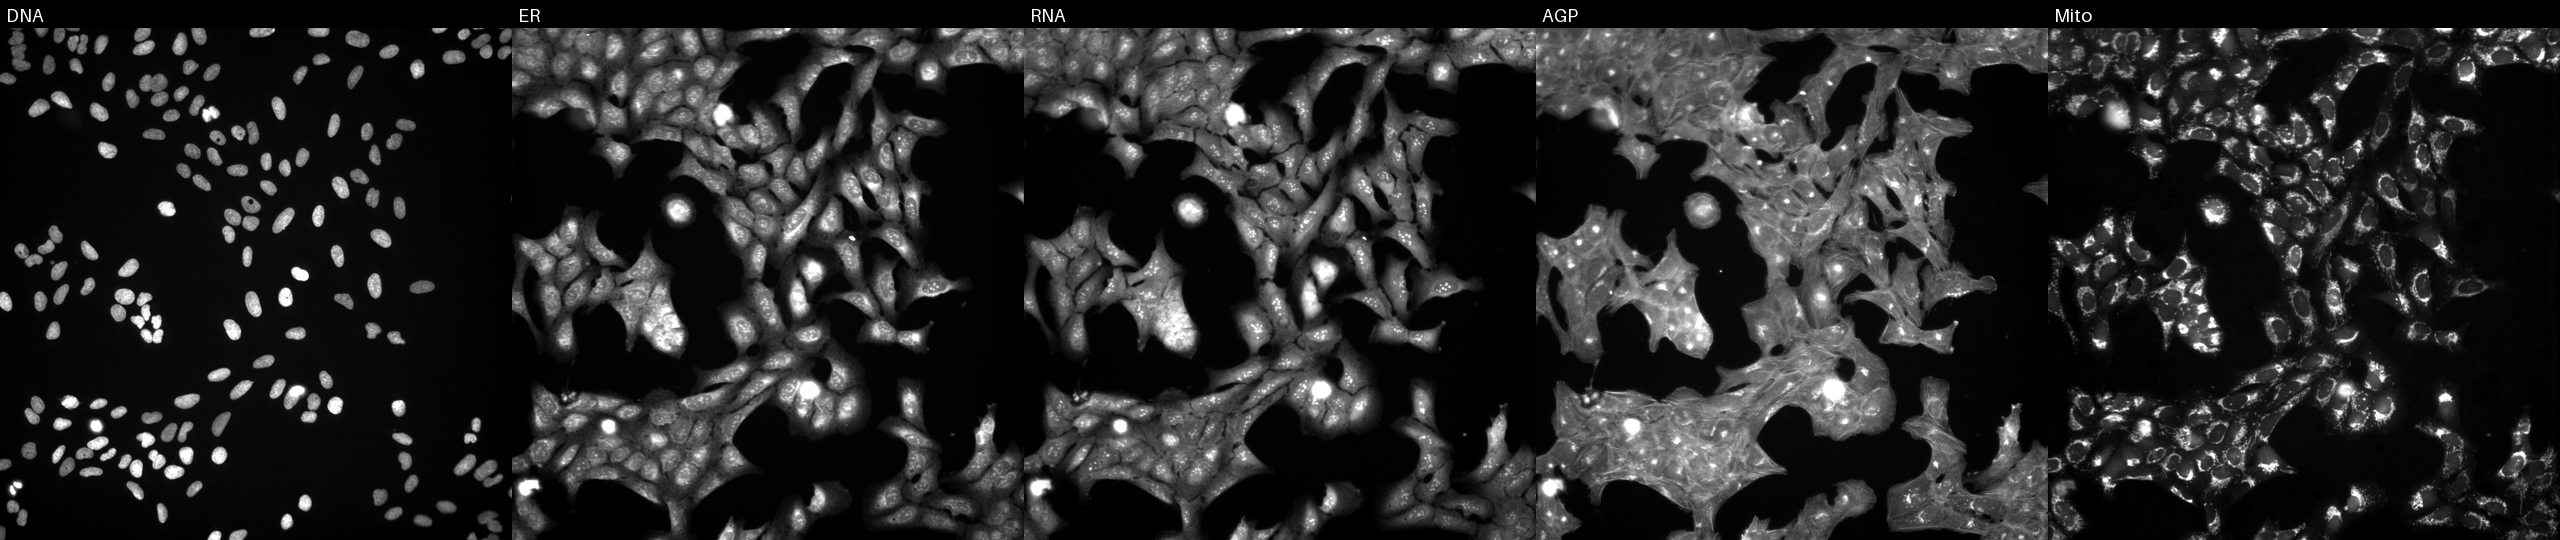
High-content fluorescence microscopy (Cell Painting). Cell line: U2OS. Perturbation: treated with DMSO vehicle only (negative control). Channels (left→right): DNA, ER, RNA, AGP, and Mito.